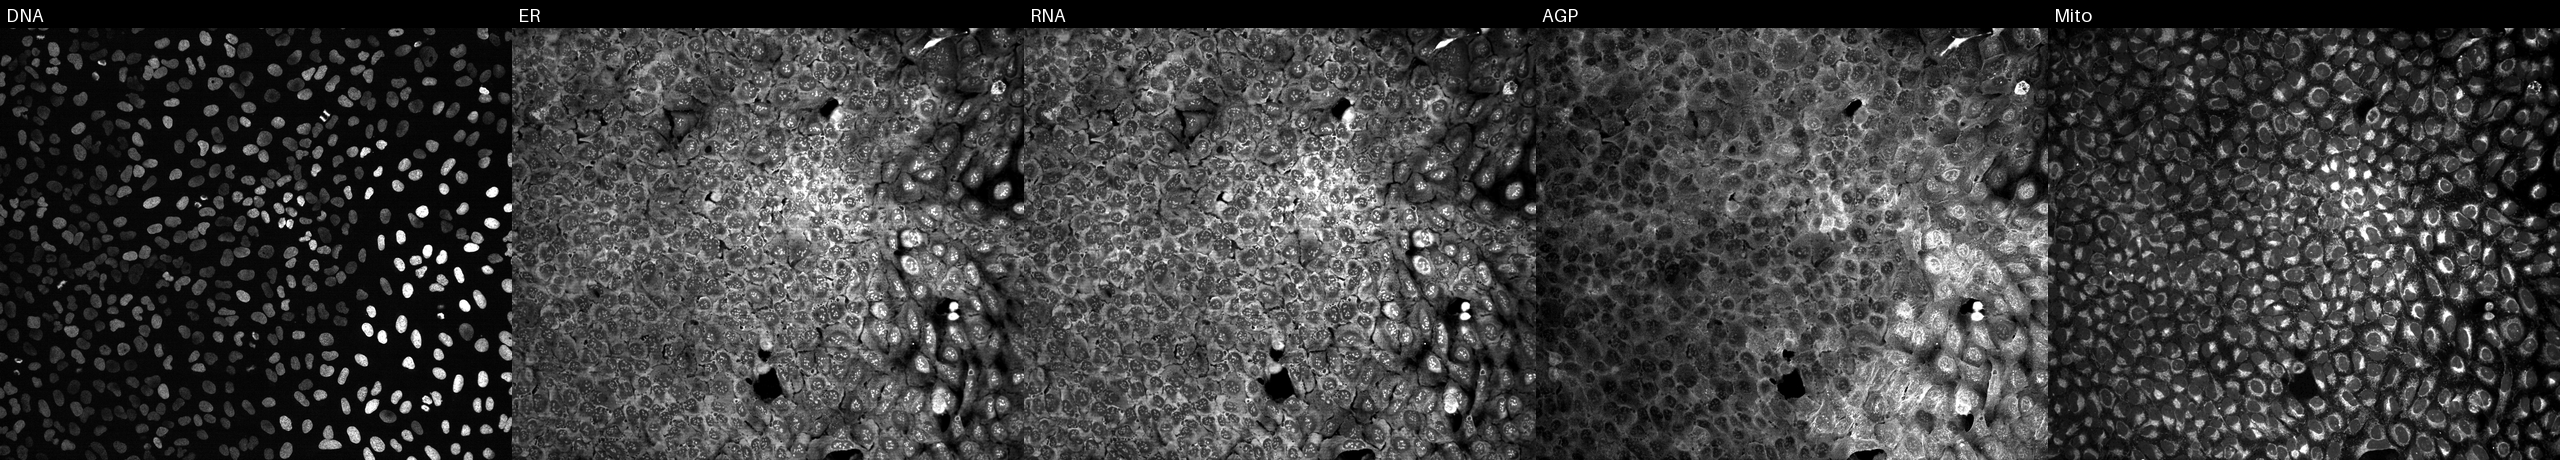
Five-channel Cell Painting image of U2OS cells CRISPR-edited to disrupt CD3G. The five panels, left to right, show Hoechst 33342, concanavalin A, SYTO 14, phalloidin and WGA, MitoTracker.